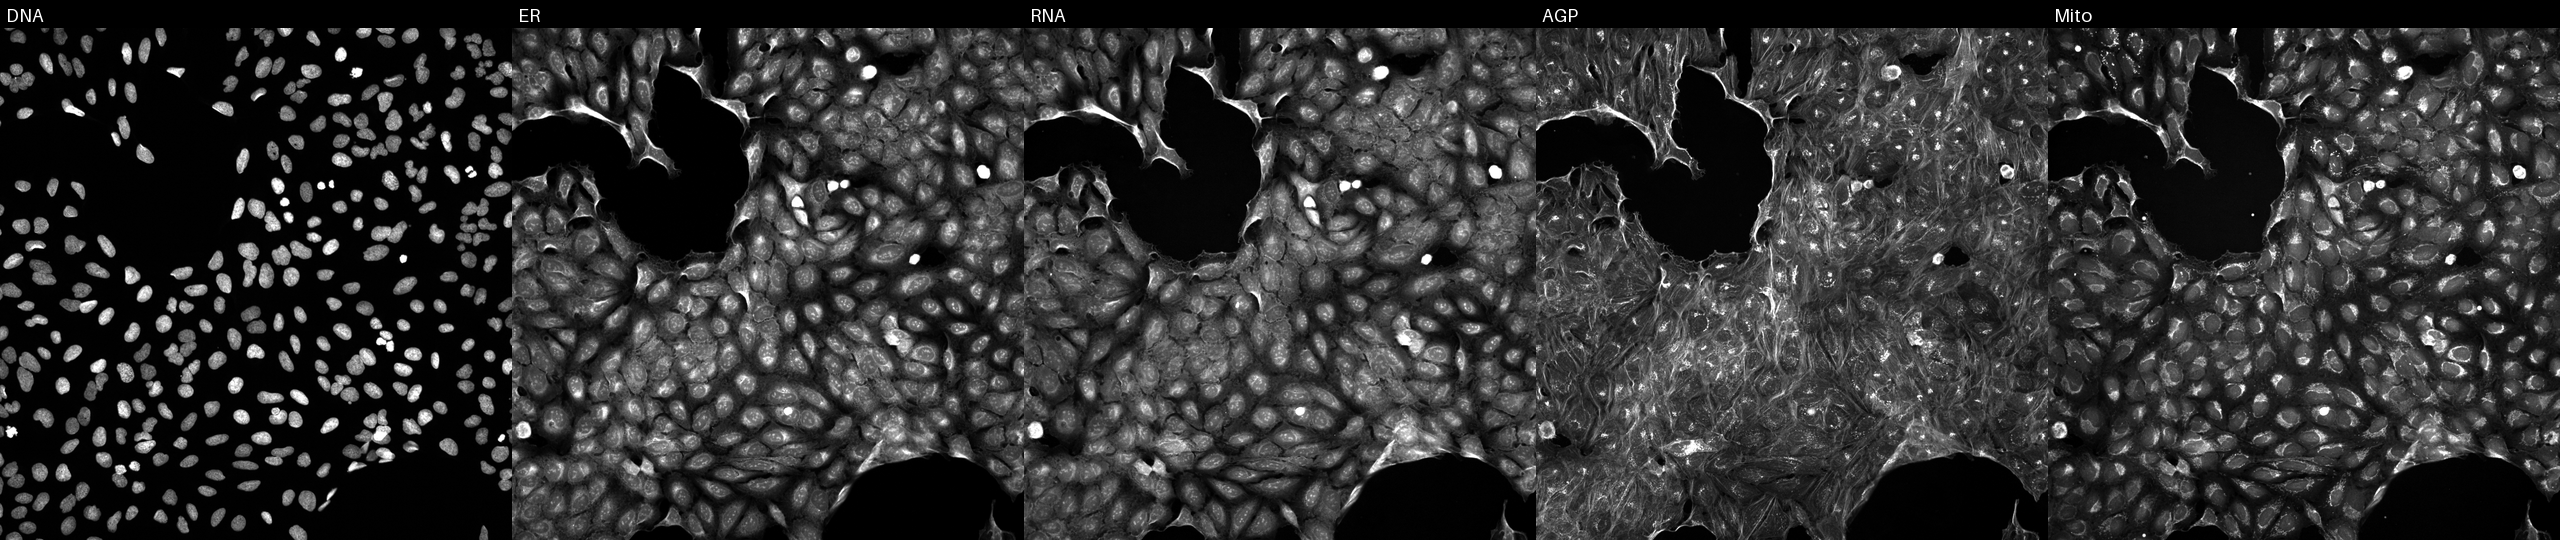
JUMP Cell Painting — TARGET2 plate. U2OS cells exposed to DMSO alone as a negative control. Channels (left→right): DNA (nuclei); ER (endoplasmic reticulum); RNA (nucleoli and cytoplasmic RNA); AGP (actin cytoskeleton, Golgi, and plasma membrane); Mito (mitochondria).